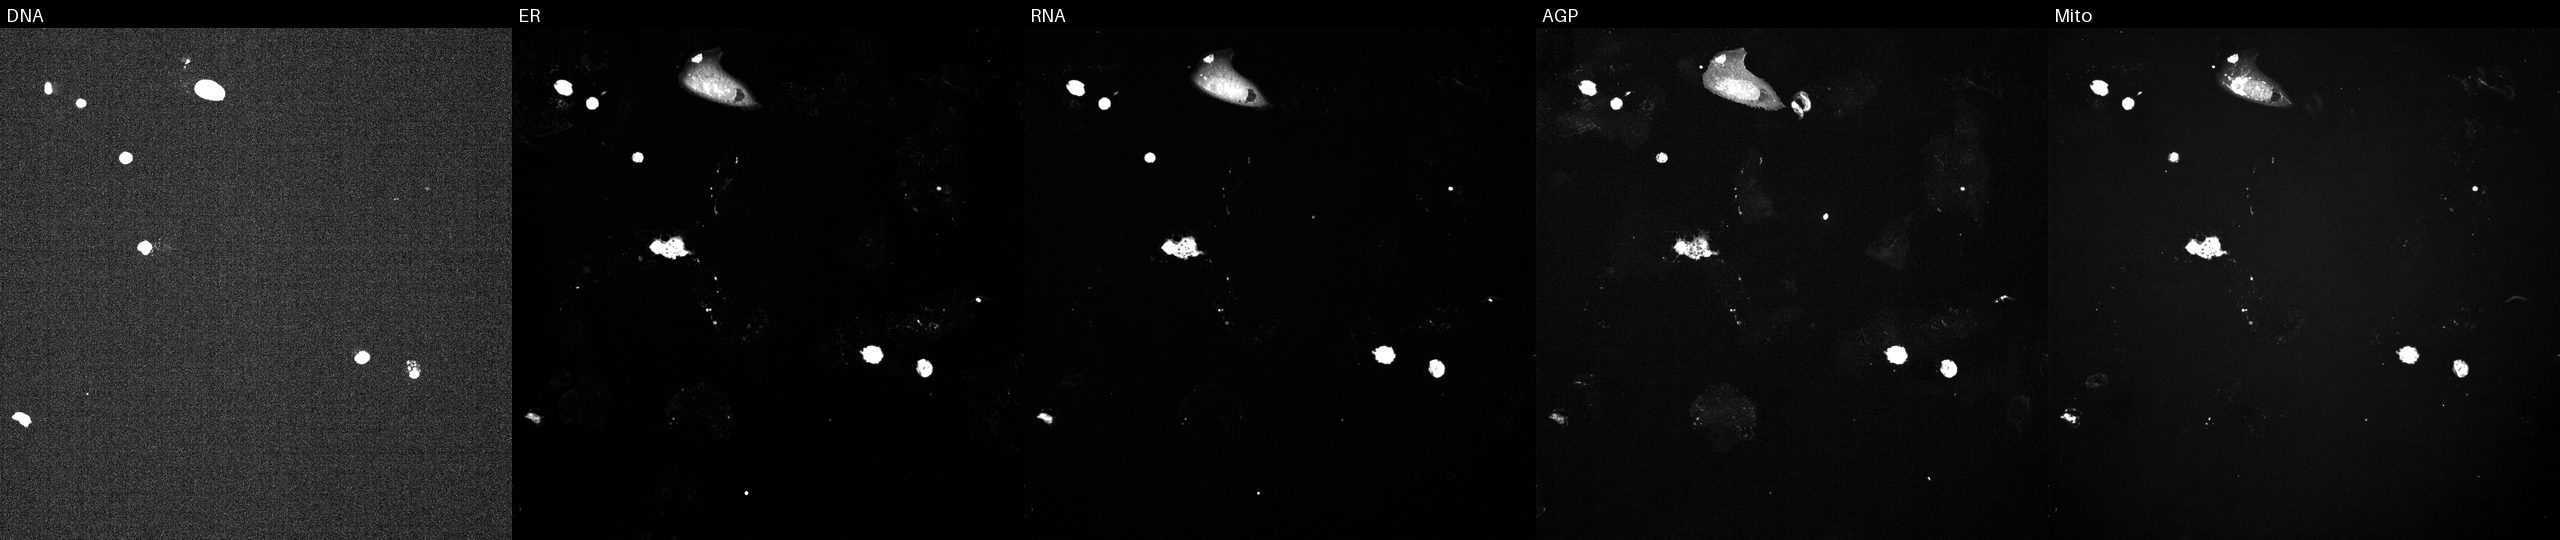
JUMP Cell Painting — TARGET2 plate. U2OS cells perturbed with a small-molecule compound (JUMP id JCP2022_091373). The five panels, left to right, show Hoechst 33342, concanavalin A, SYTO 14, phalloidin and WGA, MitoTracker. Source 6, plate 110000293081, well J02.